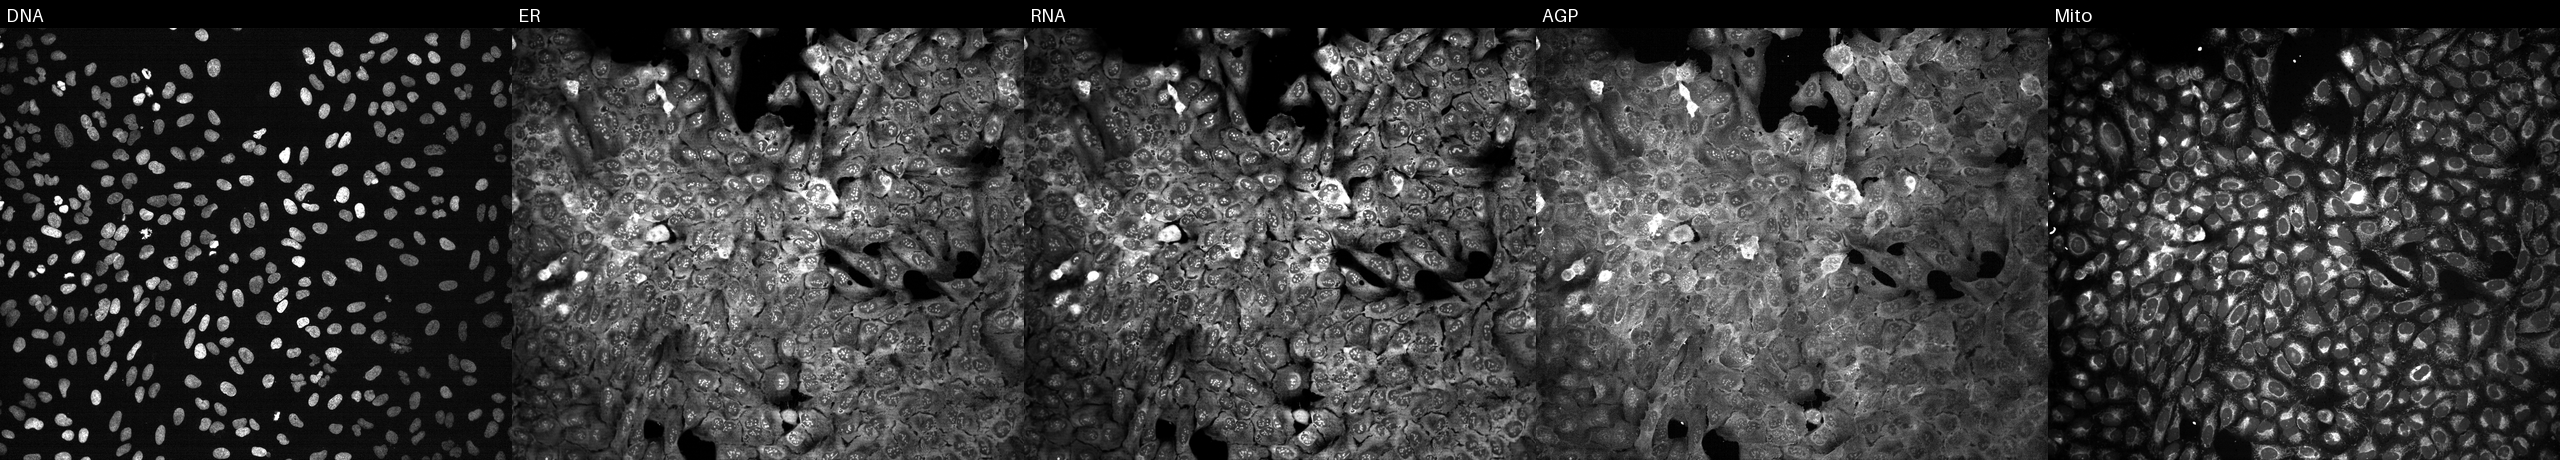
The five panels, left to right, show DNA, ER, RNA, AGP, and Mito. U2OS osteosarcoma cells with BAX knocked out by CRISPR (JUMP id JCP2022_800823). Cell Painting assay, JUMP-CP dataset. Source 13, plate CP-CC9-R3-01, well J21.